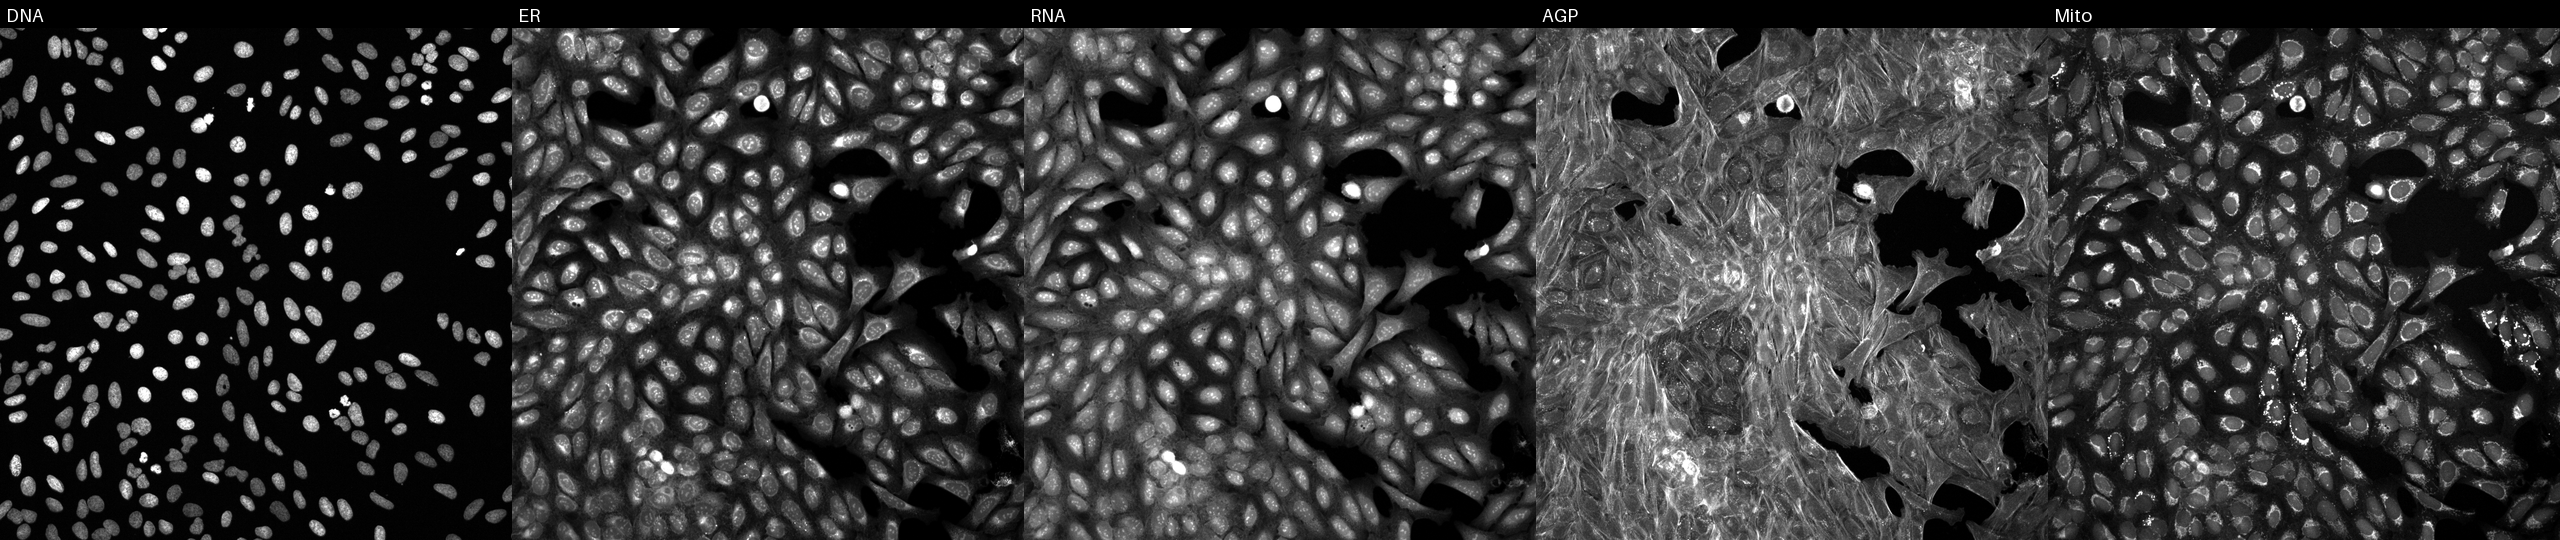
This image strip shows the five Cell Painting channels for a single field of U2OS cells treated with a small-molecule compound (JUMP id JCP2022_050271). From left to right: DNA (nuclei); ER (endoplasmic reticulum); RNA (nucleoli and cytoplasmic RNA); AGP (actin cytoskeleton, Golgi, and plasma membrane); Mito (mitochondria). Source 6, plate 110000294901, well E12.